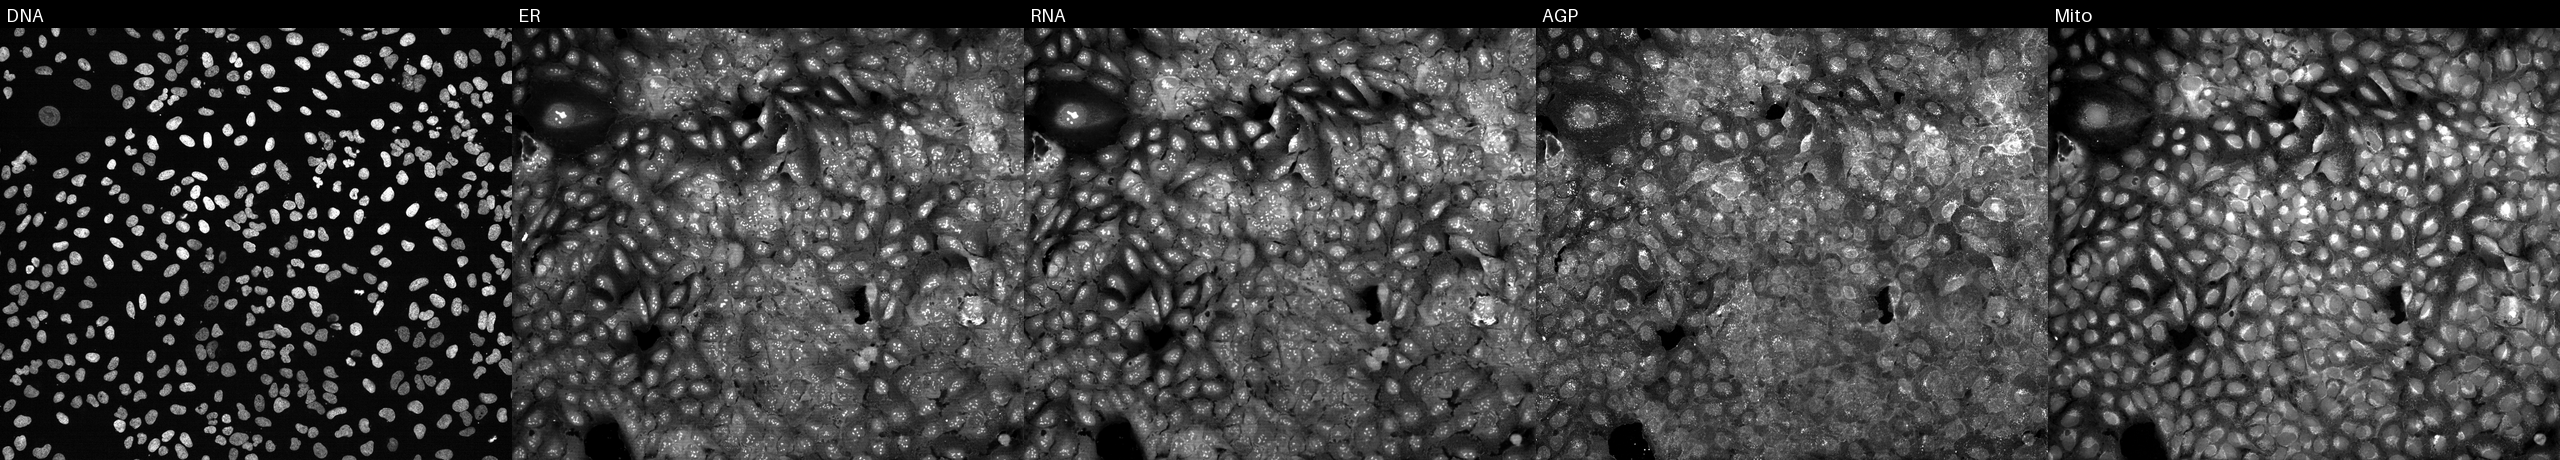
Panels show, left to right, DNA (nuclei); ER (endoplasmic reticulum); RNA (nucleoli and cytoplasmic RNA); AGP (actin cytoskeleton, Golgi, and plasma membrane); Mito (mitochondria). U2OS osteosarcoma cells with KRAS knocked out by CRISPR. Cell Painting assay, JUMP-CP dataset.